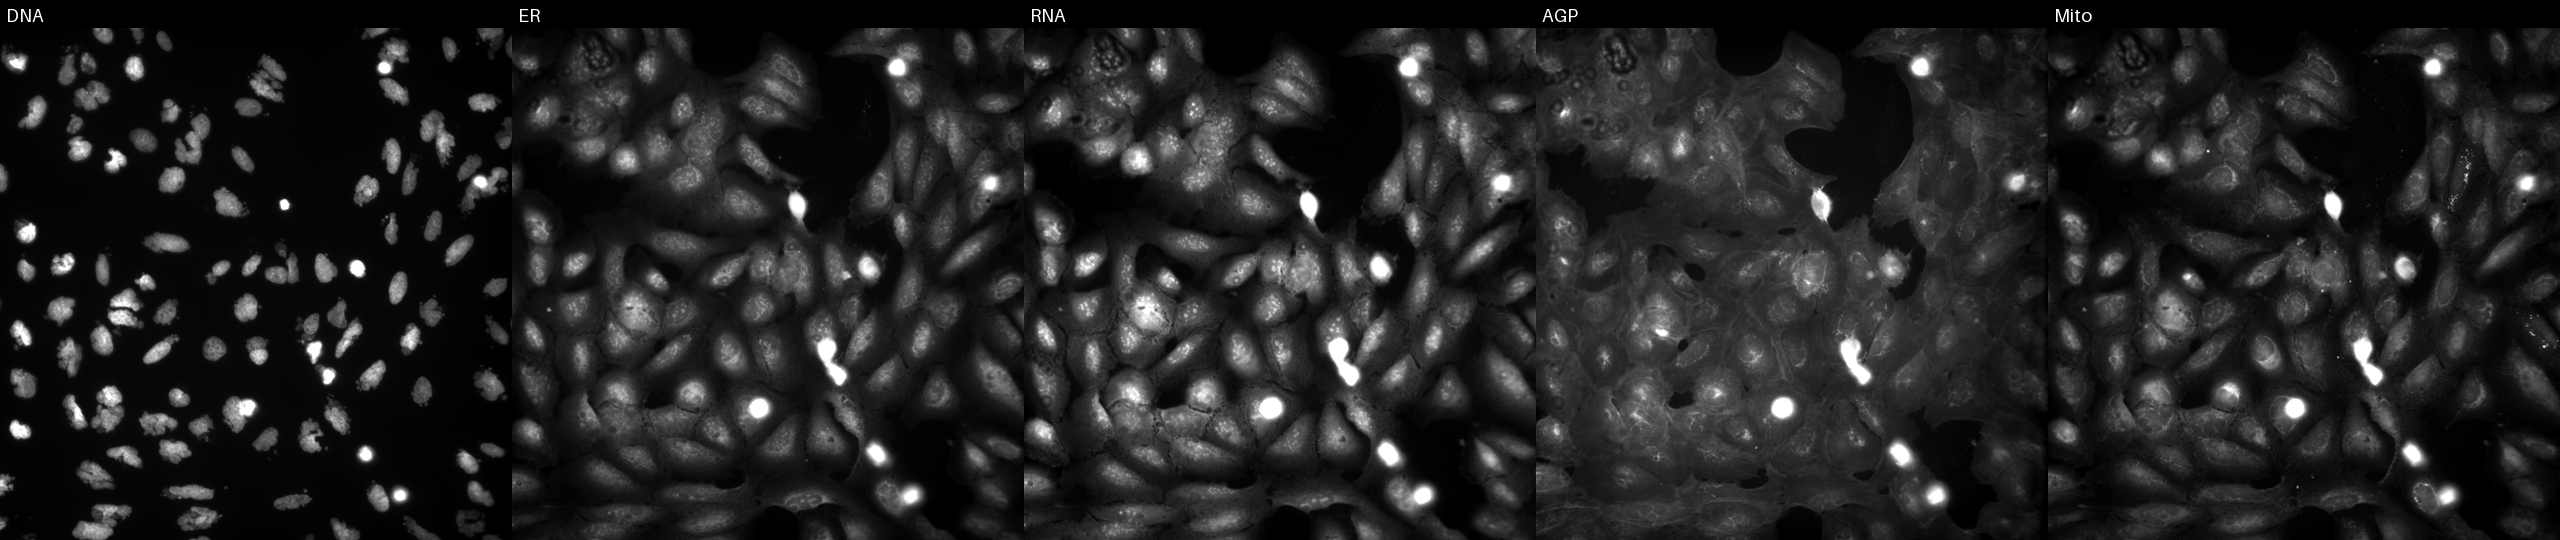
JUMP Cell Painting — COMPOUND plate. U2OS cells exposed to the positive-control compound AMG900 (JUMP id JCP2022_037716). Channels (left→right): Hoechst 33342, concanavalin A, SYTO 14, phalloidin and WGA, MitoTracker.